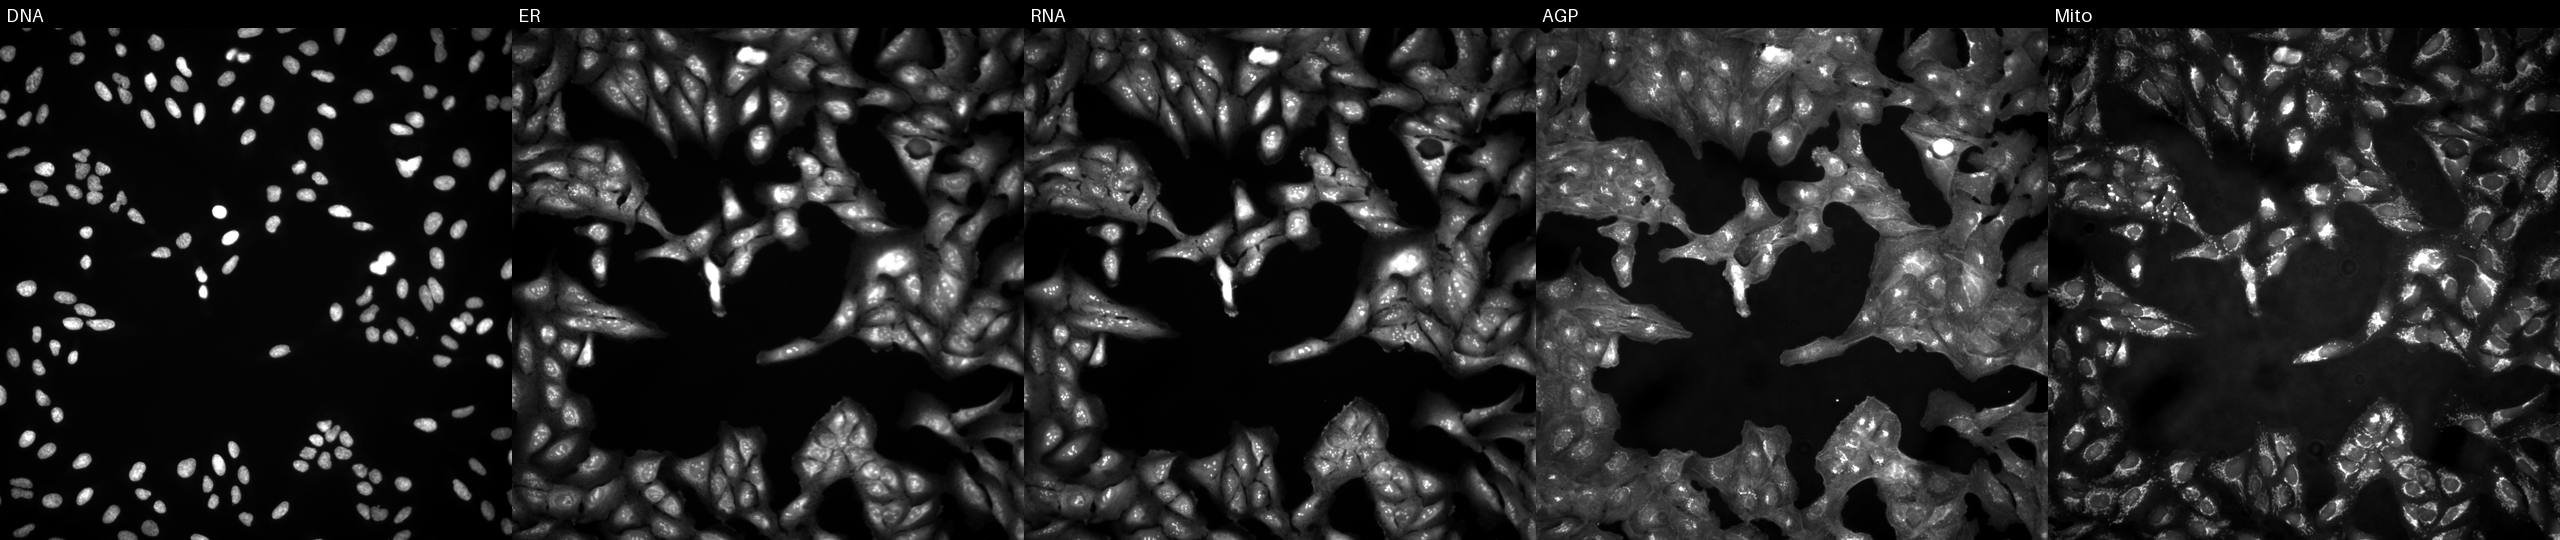
U2OS cells, Cell Painting assay, untreated (empty-well control) (JUMP id JCP2022_999999). The five panels, left to right, show DNA, ER, RNA, AGP, and Mito. Each panel is percentile-stretched 16-bit fluorescence. Source 4, plate BR00123946, well J18.